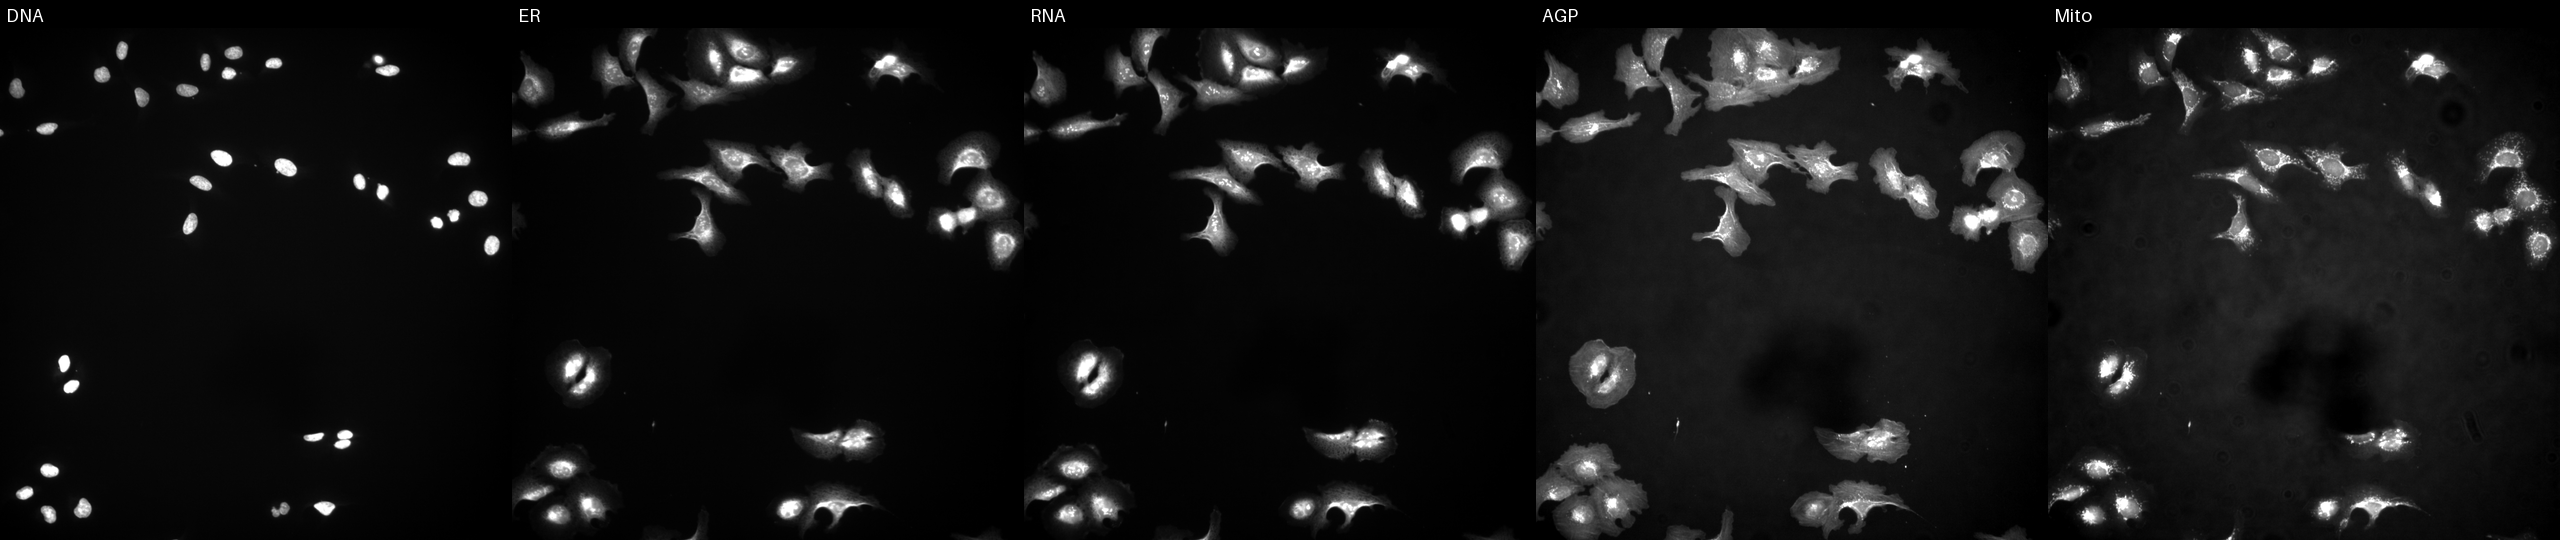
High-content fluorescence microscopy (Cell Painting). Cell line: U2OS. Perturbation: with SERPINA6 overexpressed (ORF) (JUMP id JCP2022_900215). Panels show, left to right, DNA (nuclei); ER (endoplasmic reticulum); RNA (nucleoli and cytoplasmic RNA); AGP (actin cytoskeleton, Golgi, and plasma membrane); Mito (mitochondria). Source 4, plate BR00124790, well M15.